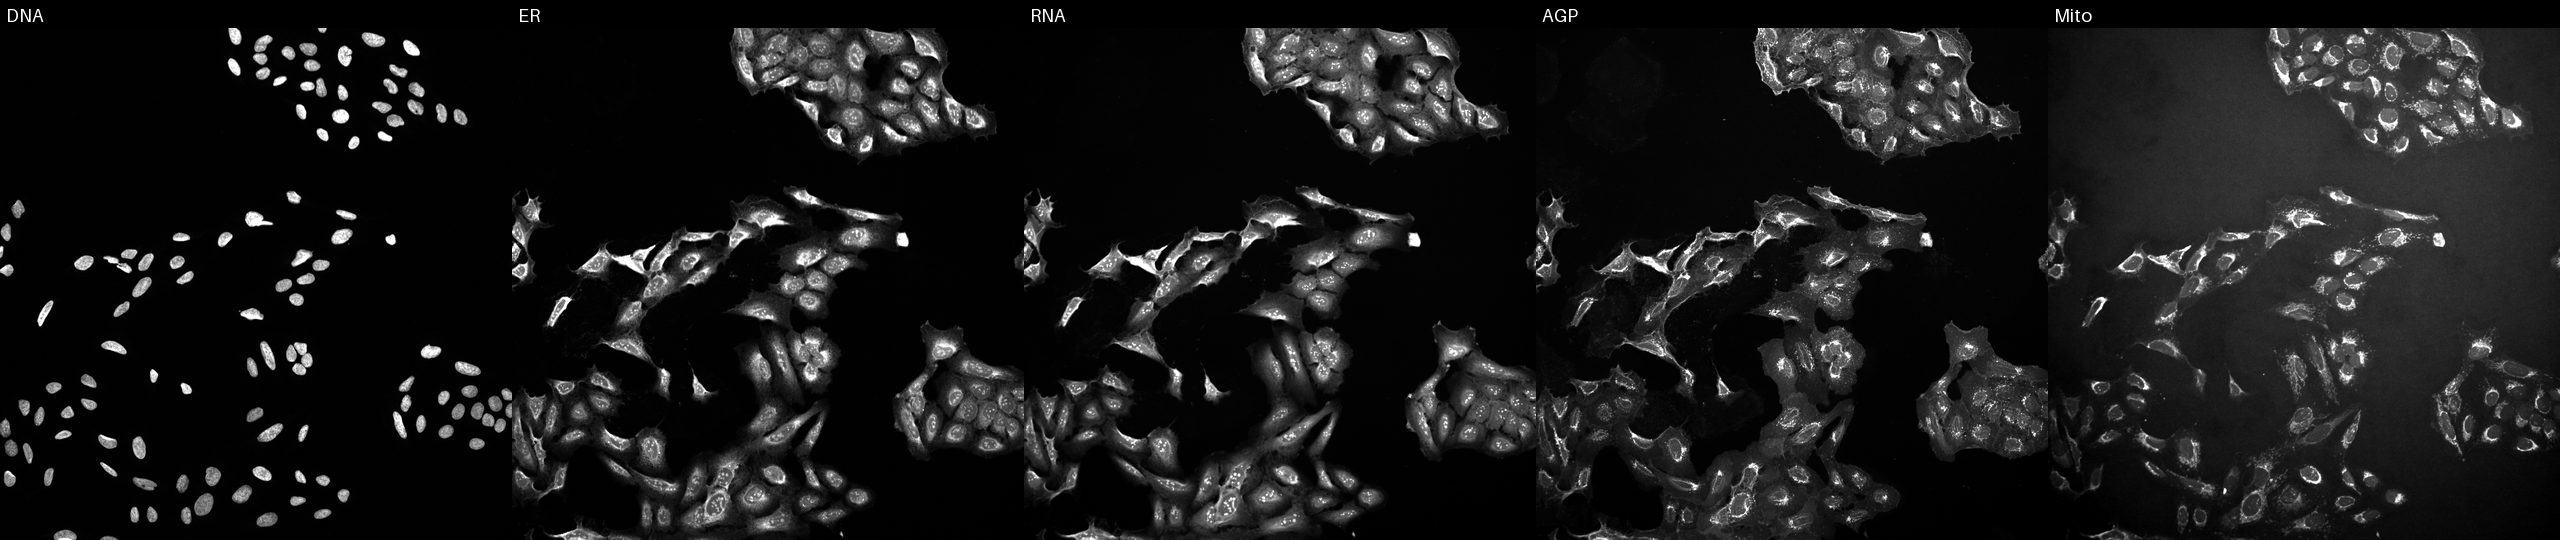
U2OS cells, Cell Painting assay, perturbed with a small-molecule compound (InChIKey QFWCYNPOPKQOKV-UHFFFAOYSA-N). Panels show, left to right, DNA (nuclei); ER (endoplasmic reticulum); RNA (nucleoli and cytoplasmic RNA); AGP (actin cytoskeleton, Golgi, and plasma membrane); Mito (mitochondria). Each panel is percentile-stretched 16-bit fluorescence.